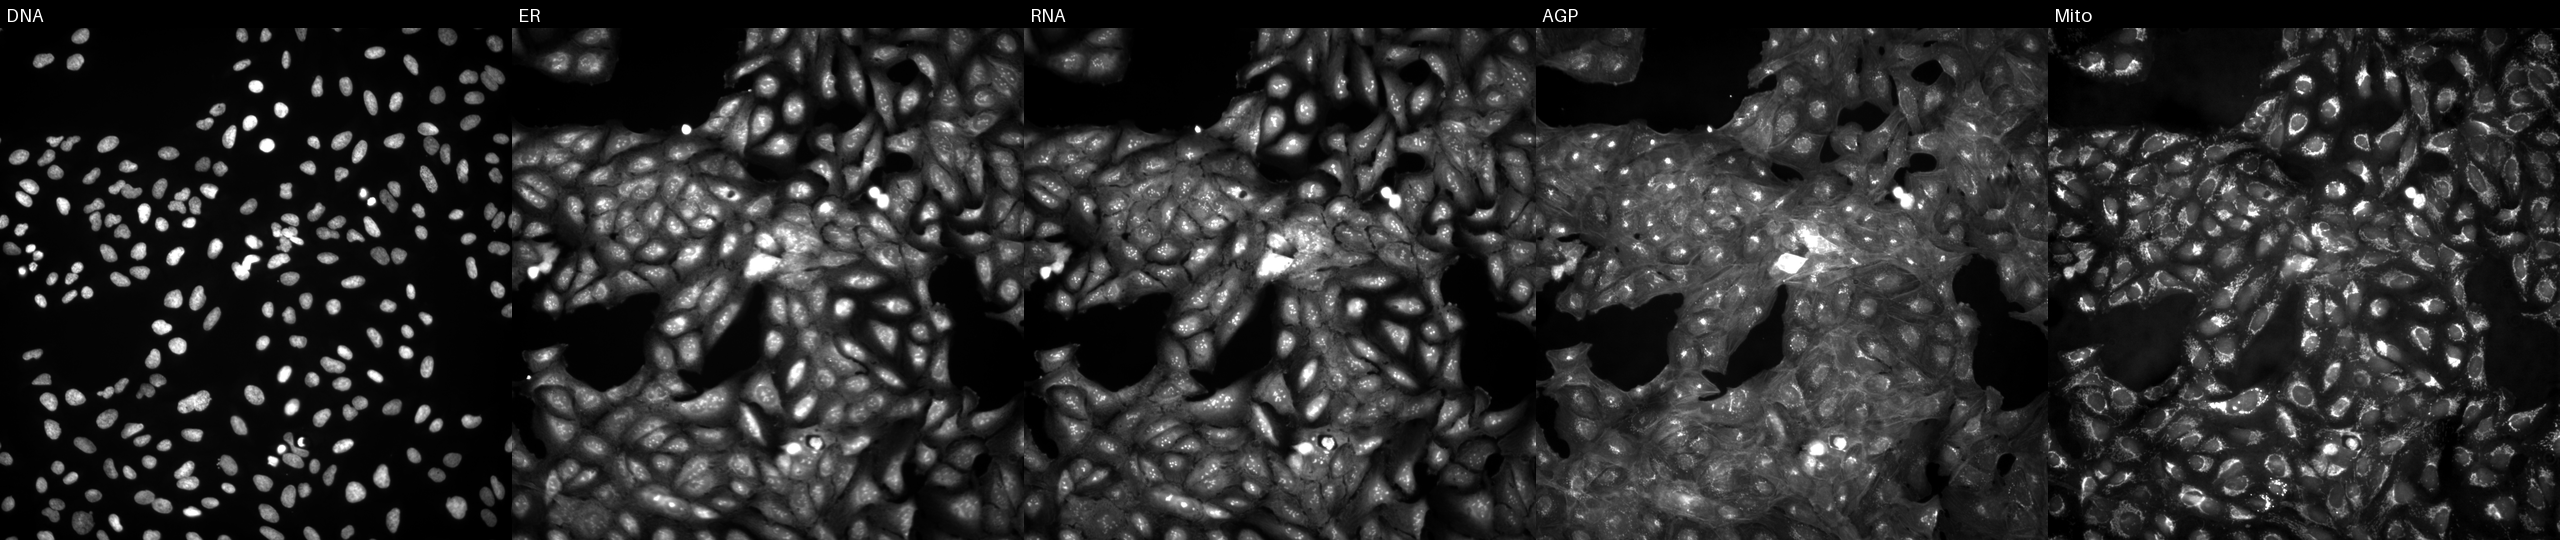
JUMP Cell Painting — ORF plate. U2OS cells in an empty control well (no perturbation). Channels (left→right): DNA, ER, RNA, AGP, and Mito.